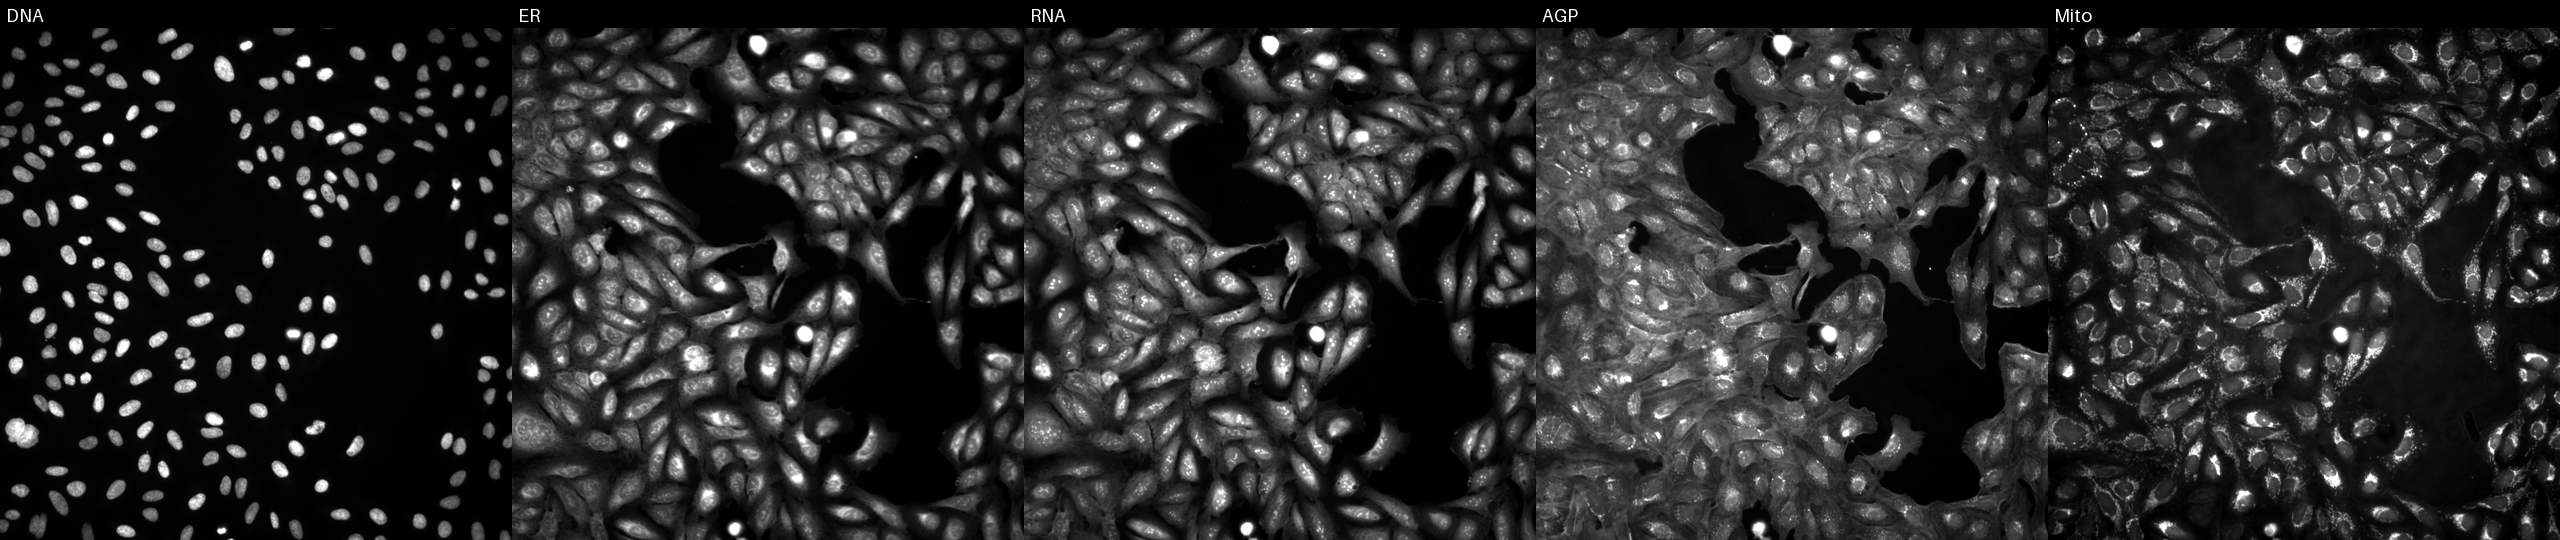
U2OS cells, Cell Painting assay, in an empty control well (no perturbation) (JUMP id JCP2022_999999). Panels show, left to right, DNA (nuclei); ER (endoplasmic reticulum); RNA (nucleoli and cytoplasmic RNA); AGP (actin cytoskeleton, Golgi, and plasma membrane); Mito (mitochondria). Each panel is percentile-stretched 16-bit fluorescence.